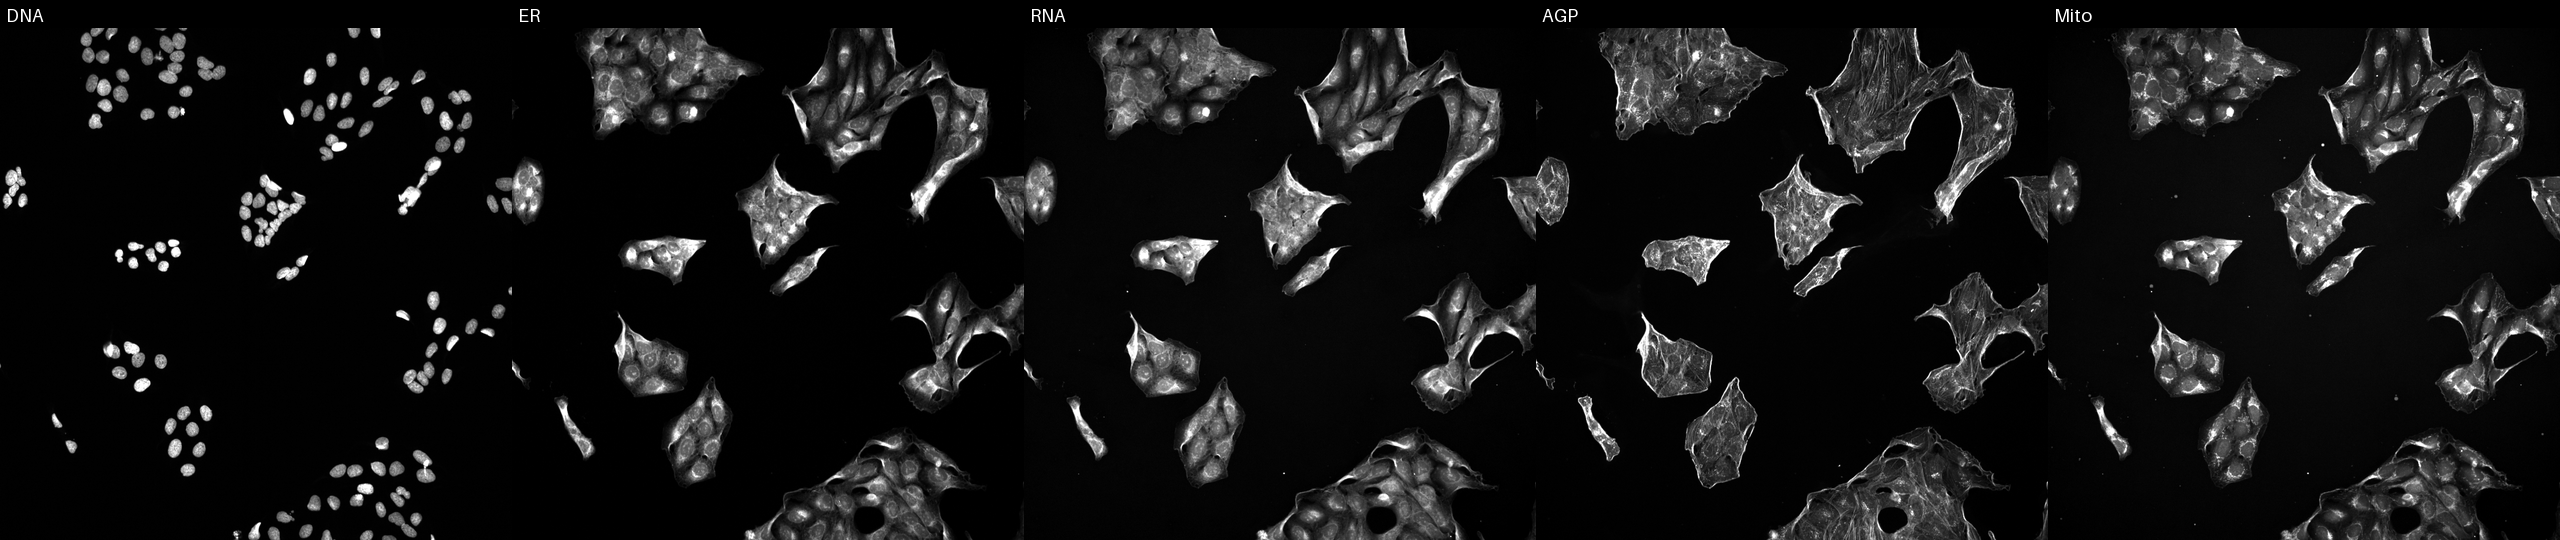
JUMP Cell Painting — TARGET2 plate. U2OS cells exposed to a small-molecule compound (InChIKey RYMZZMVNJRMUDD-UHFFFAOYSA-N) (JUMP id JCP2022_081555). Panels show, left to right, Hoechst 33342, concanavalin A, SYTO 14, phalloidin and WGA, MitoTracker.